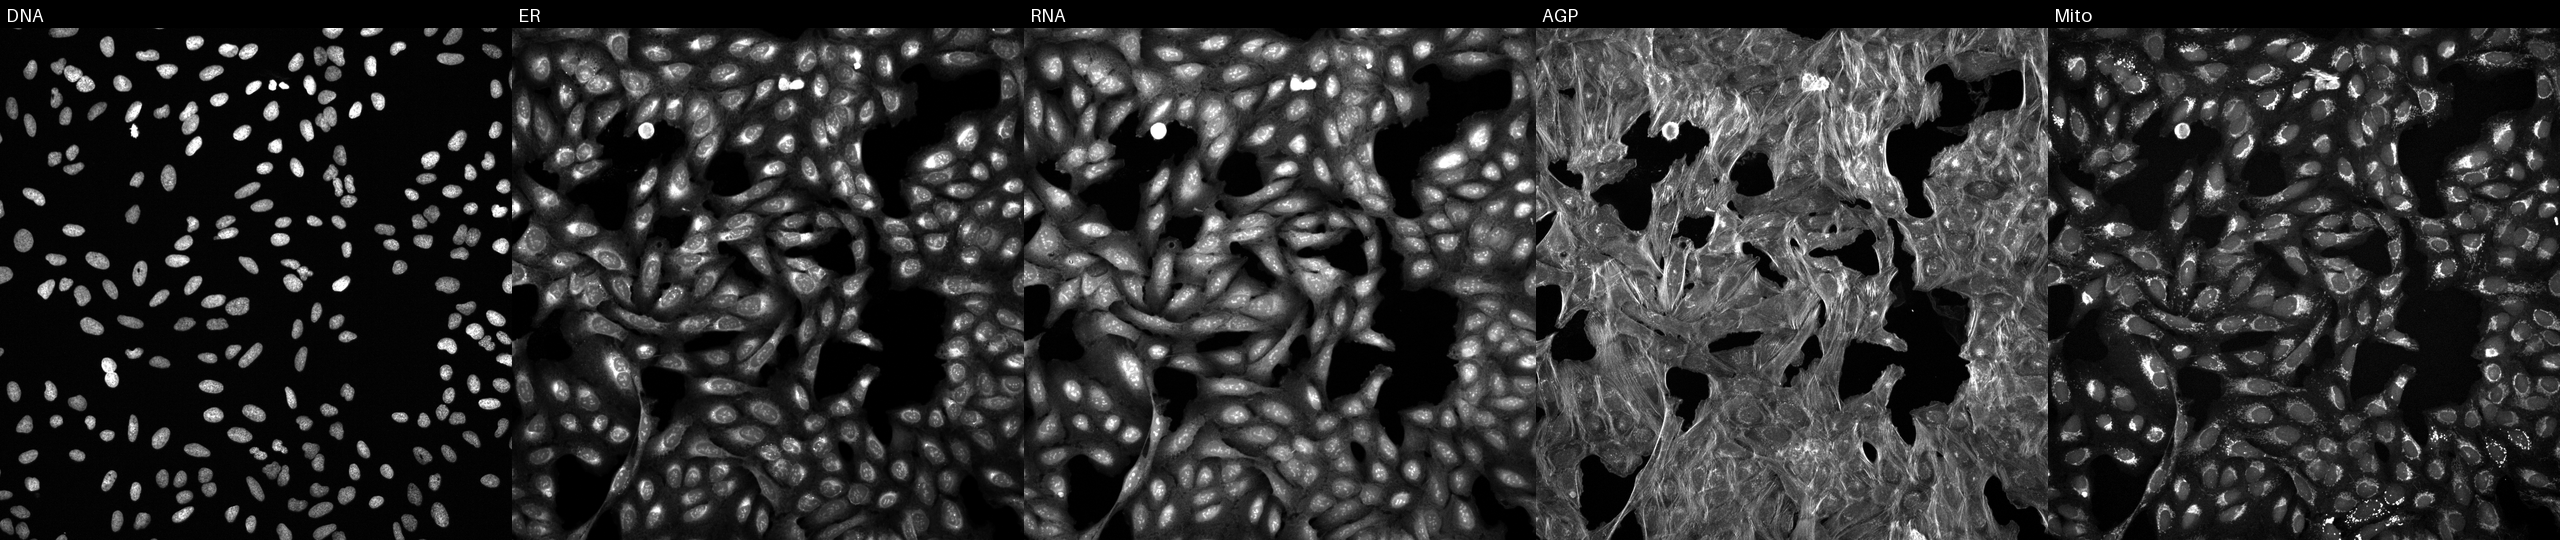
This image strip shows the five Cell Painting channels for a single field of U2OS cells exposed to a small-molecule compound (InChIKey KPYSYYIEGFHWSV-UHFFFAOYSA-N) (JUMP id JCP2022_046239). Panels show, left to right, DNA, ER, RNA, AGP, and Mito. Source 6, plate 110000293093, well G13.